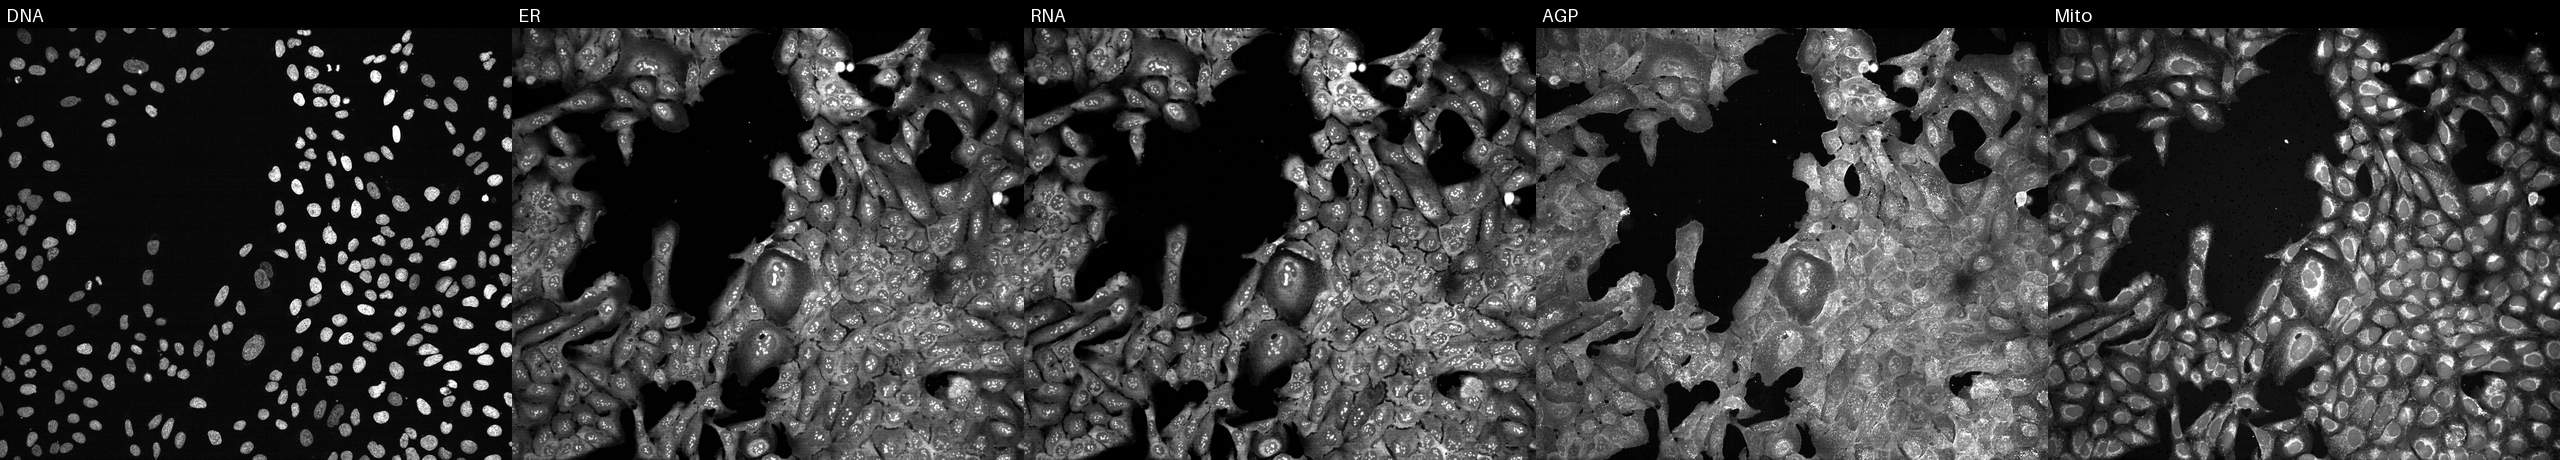
U2OS cells, Cell Painting assay, CRISPR-edited to disrupt GCNT1. The five panels, left to right, show DNA (nuclei); ER (endoplasmic reticulum); RNA (nucleoli and cytoplasmic RNA); AGP (actin cytoskeleton, Golgi, and plasma membrane); Mito (mitochondria). Each panel is percentile-stretched 16-bit fluorescence.